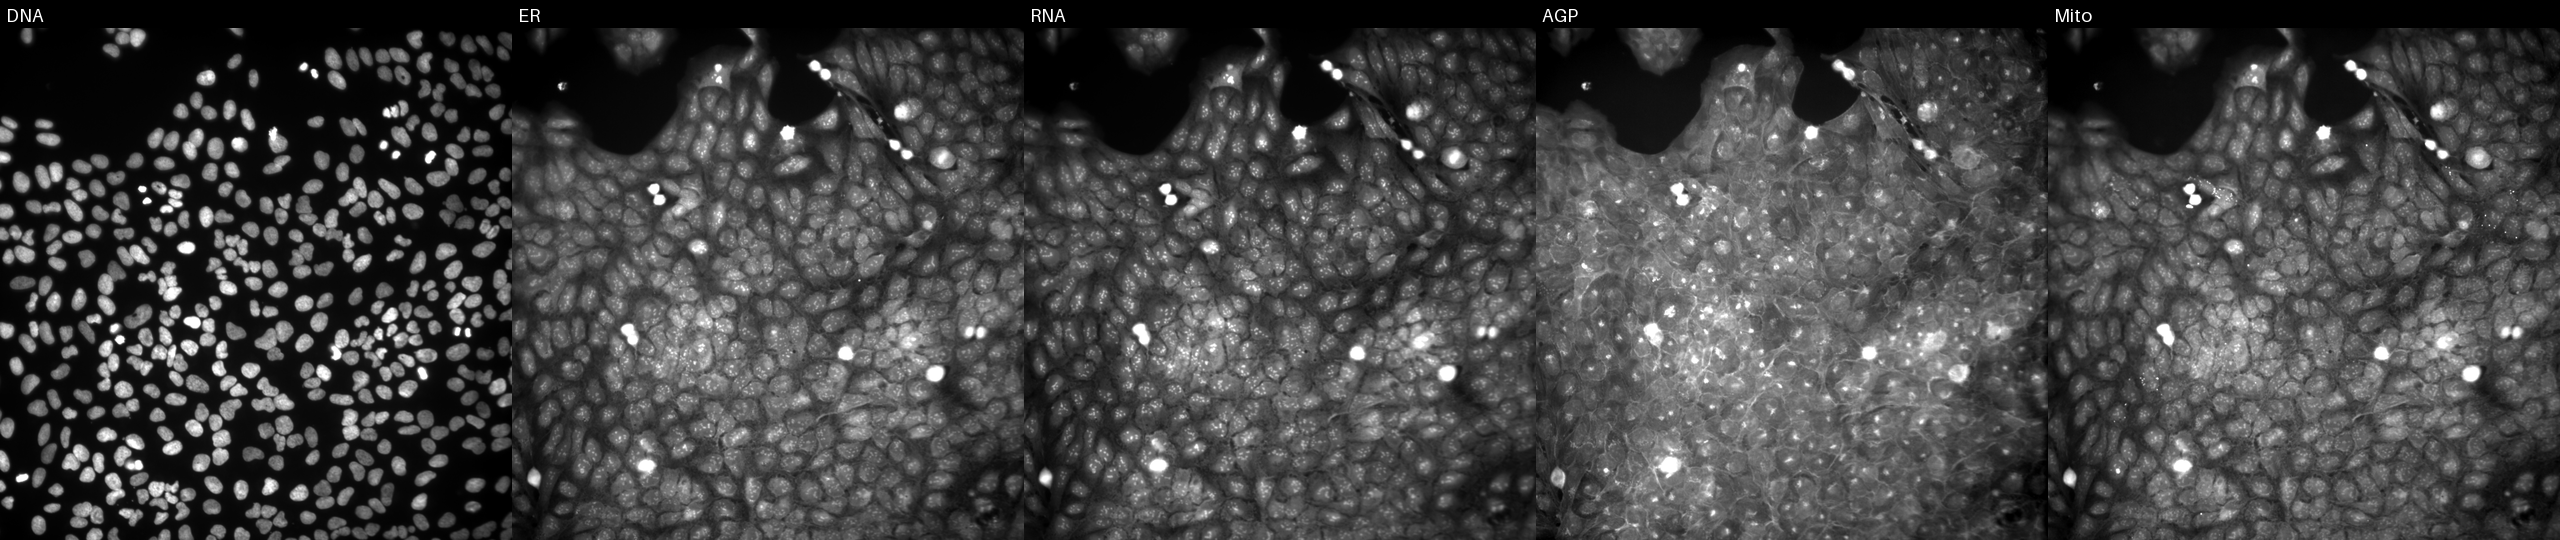
This image strip shows the five Cell Painting channels for a single field of U2OS cells perturbed with a small-molecule compound (InChIKey IXDNGVLGGCIRDA-UHFFFAOYSA-N) (JUMP id JCP2022_037936). From left to right: DNA (nuclei); ER (endoplasmic reticulum); RNA (nucleoli and cytoplasmic RNA); AGP (actin cytoskeleton, Golgi, and plasma membrane); Mito (mitochondria). Source 9, plate GR00003382, well AF31.